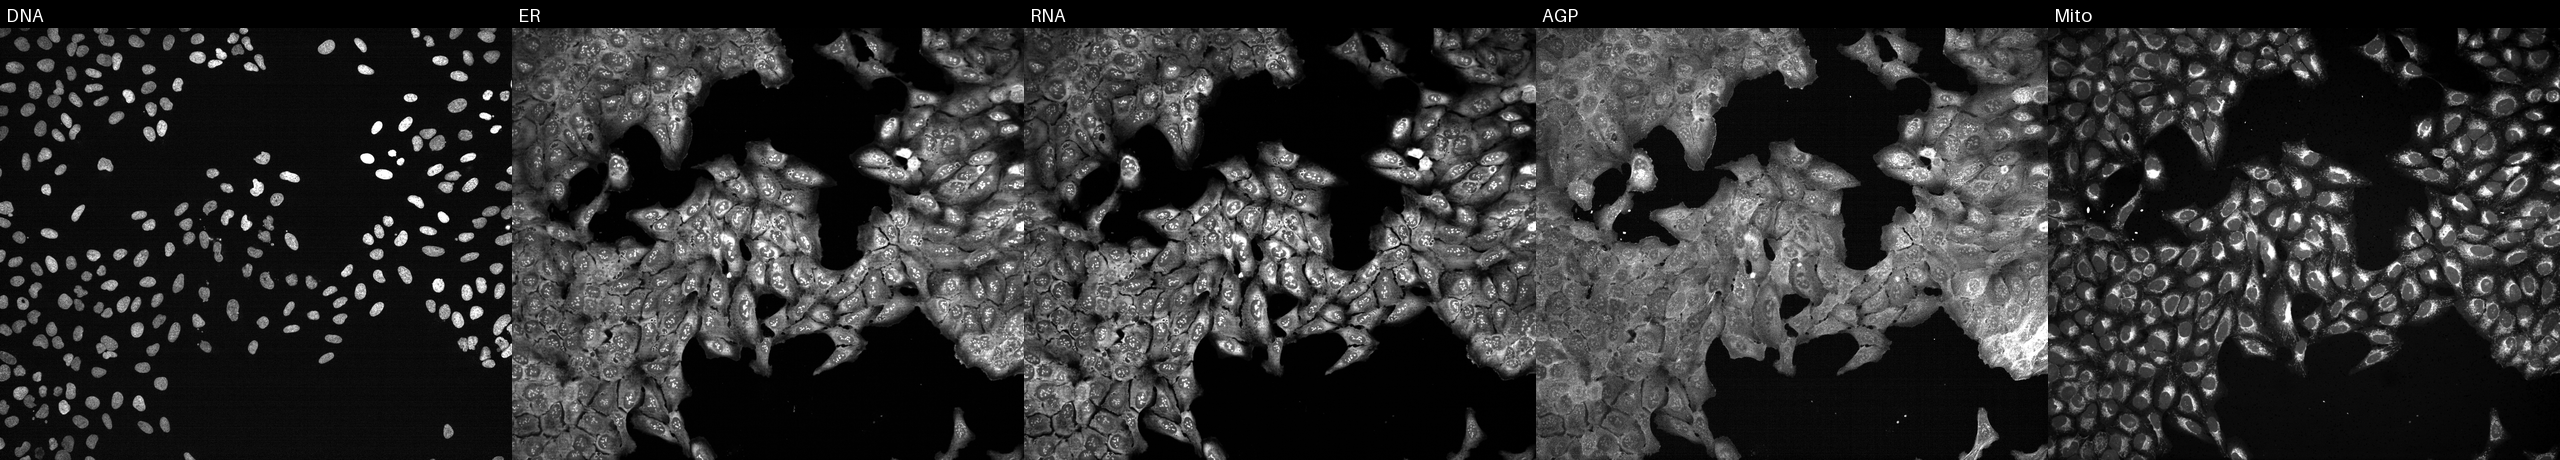
This image strip shows the five Cell Painting channels for a single field of U2OS cells CRISPR-edited to disrupt KIF12 (JUMP id JCP2022_803659). From left to right: Hoechst 33342, concanavalin A, SYTO 14, phalloidin and WGA, MitoTracker.